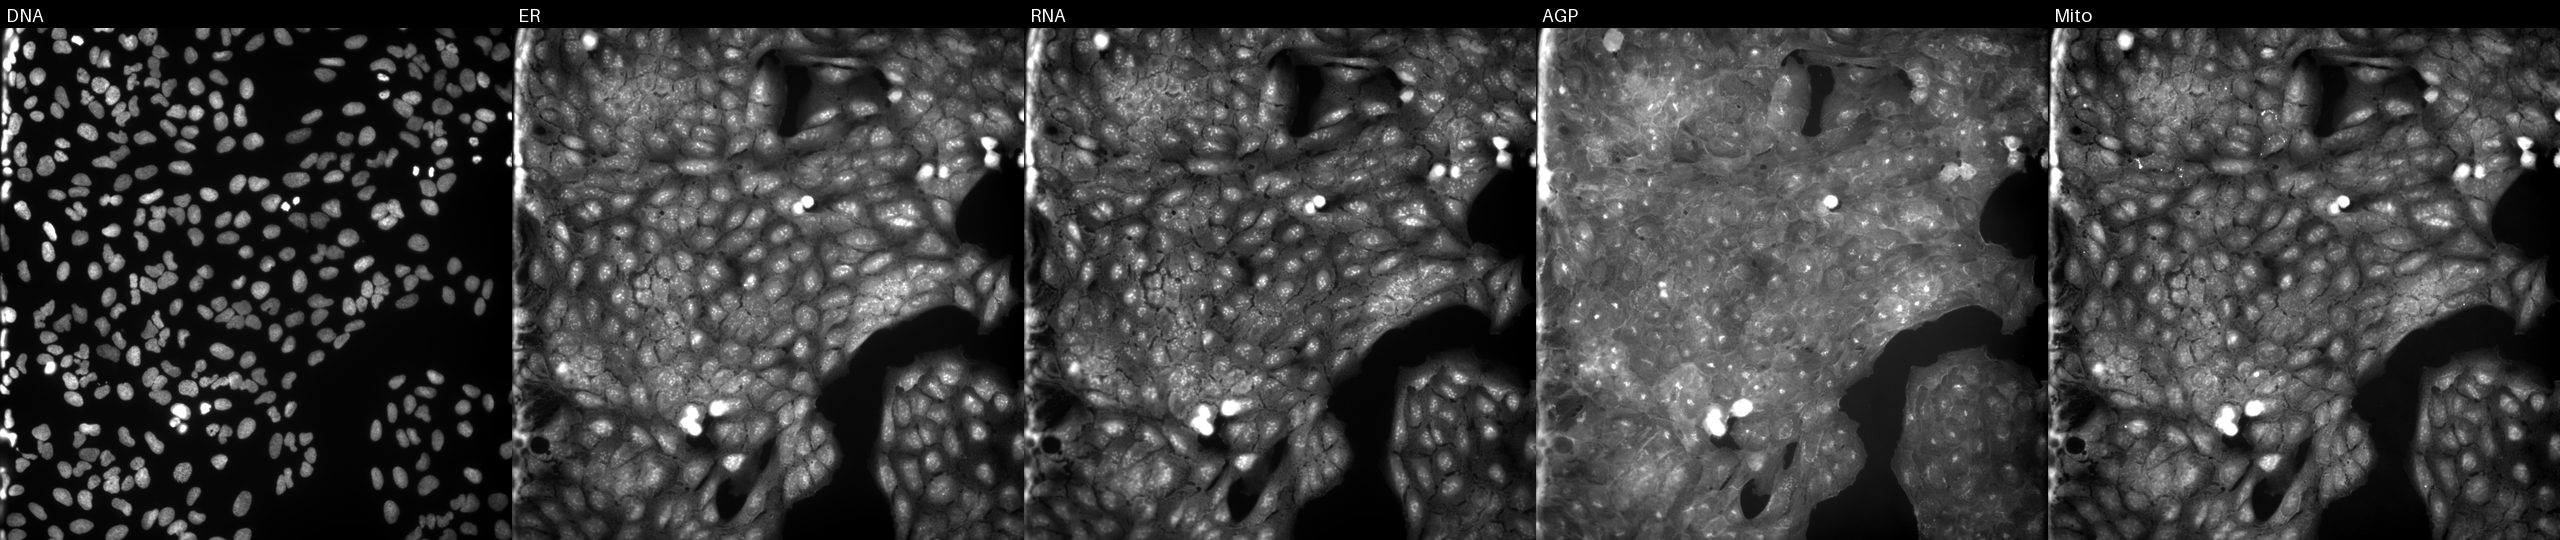
This image strip shows the five Cell Painting channels for a single field of U2OS cells perturbed with a small-molecule compound. From left to right: Hoechst 33342, concanavalin A, SYTO 14, phalloidin and WGA, MitoTracker.